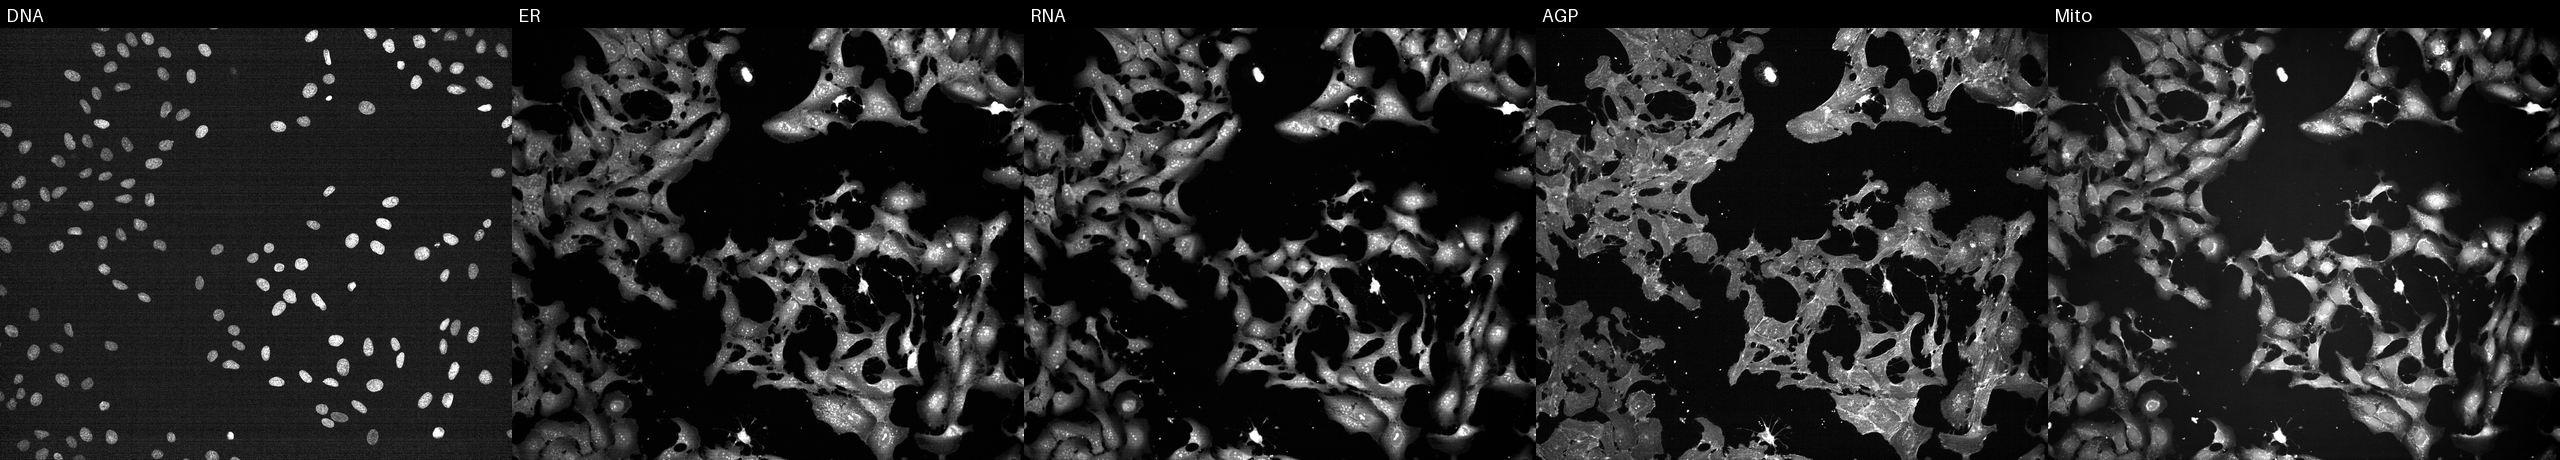
The five panels, left to right, show DNA, ER, RNA, AGP, and Mito. U2OS osteosarcoma cells treated with a small-molecule compound (InChIKey DSLRVRBSNLHVBH-UHFFFAOYSA-N). Cell Painting assay, JUMP-CP dataset. Source 7, plate CP1-SC1-25, well H03.